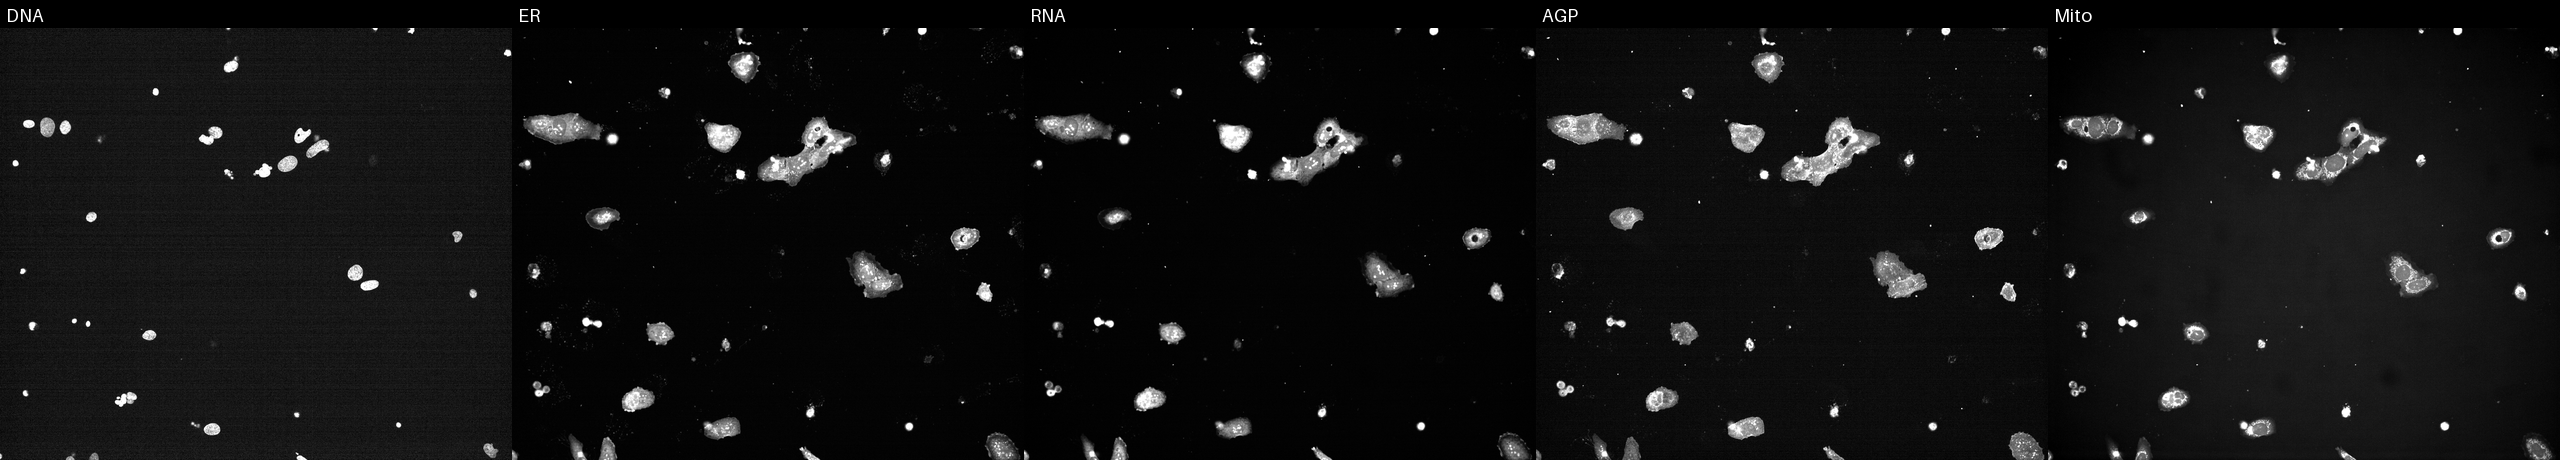
High-content fluorescence microscopy (Cell Painting). Cell line: U2OS. Perturbation: exposed to a small-molecule compound. From left to right: DNA, ER, RNA, AGP, and Mito. Source 7, plate CP3-SC1-25, well D14.